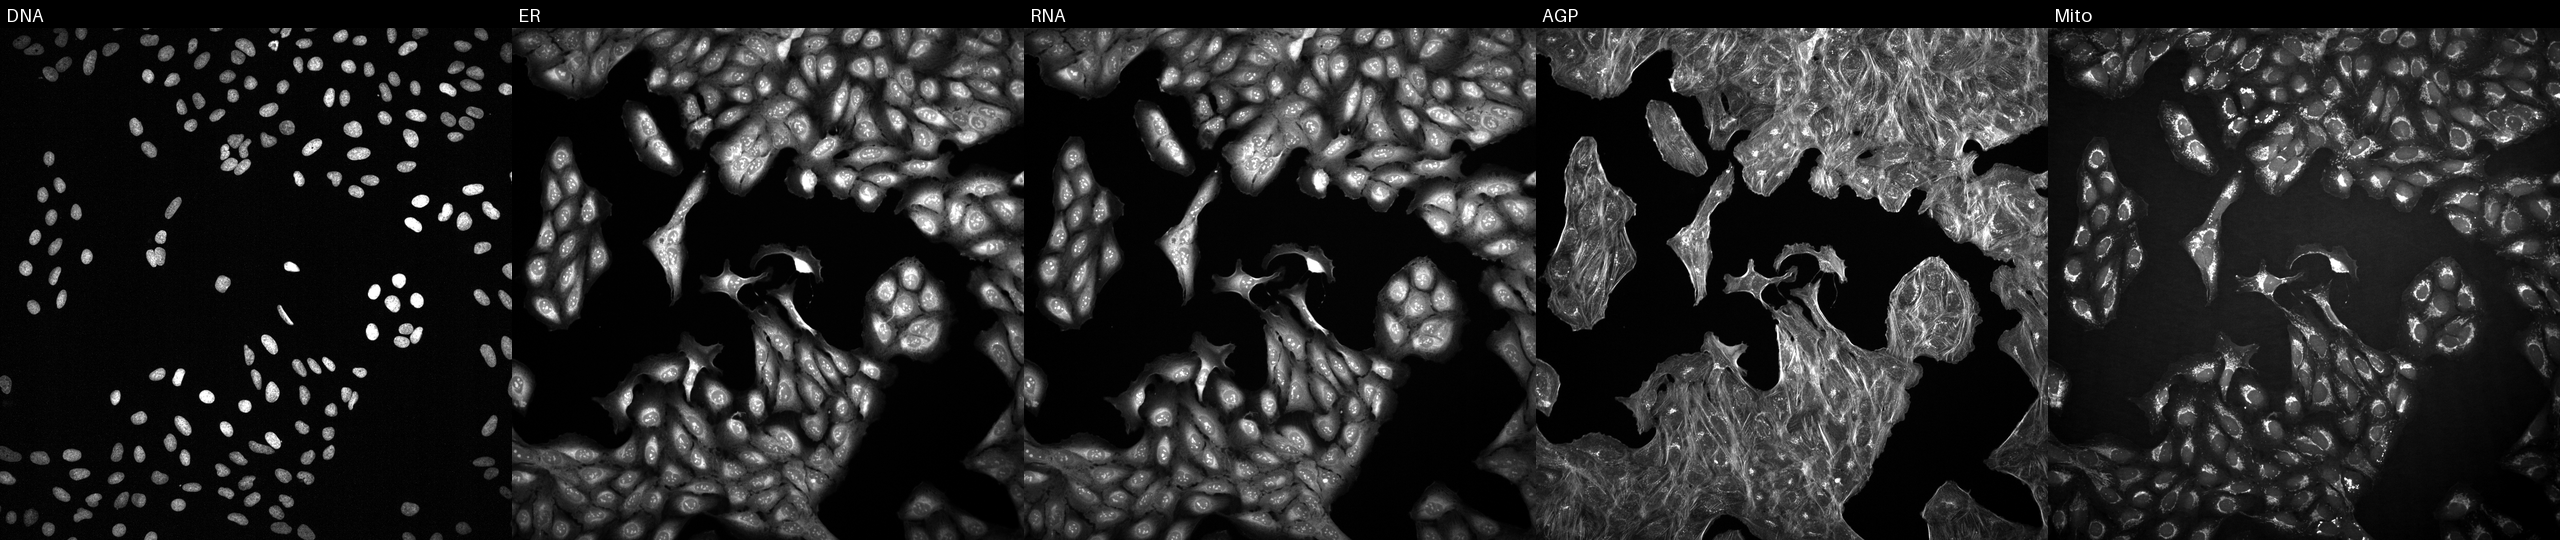
The five panels, left to right, show Hoechst 33342, concanavalin A, SYTO 14, phalloidin and WGA, MitoTracker. U2OS osteosarcoma cells exposed to a small-molecule compound (InChIKey KFWRAQFSFXZXJK-UHFFFAOYSA-N) (JUMP id JCP2022_044362). Cell Painting assay, JUMP-CP dataset.